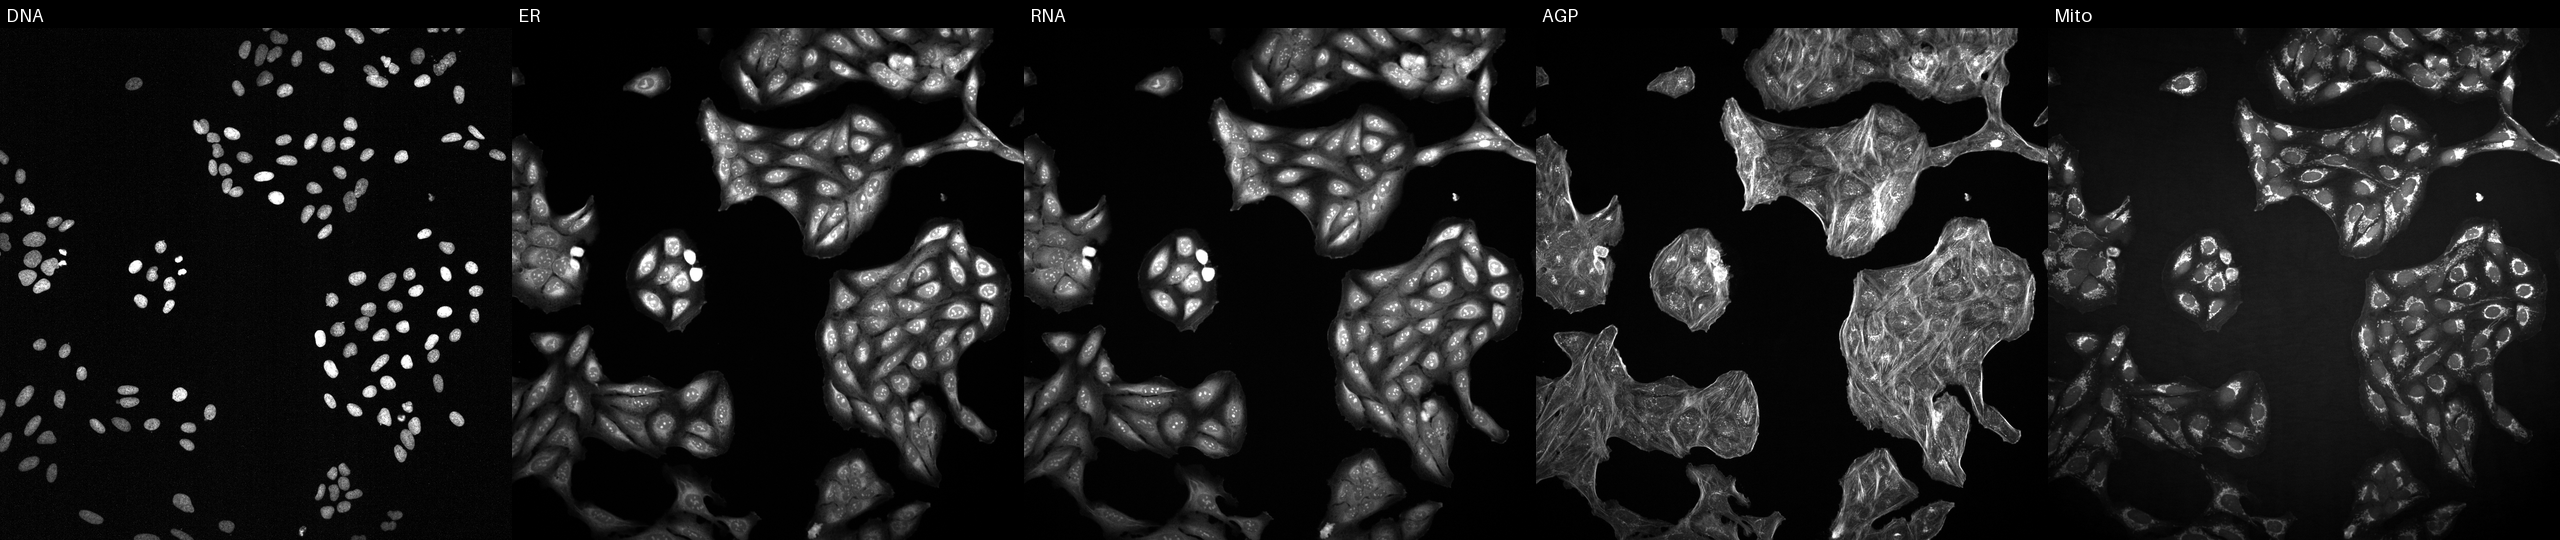
U2OS cells, Cell Painting assay, treated with a small-molecule compound (JUMP id JCP2022_113600). The five panels, left to right, show DNA (nuclei); ER (endoplasmic reticulum); RNA (nucleoli and cytoplasmic RNA); AGP (actin cytoskeleton, Golgi, and plasma membrane); Mito (mitochondria). Each panel is percentile-stretched 16-bit fluorescence. Source 2, plate 1053600674, well A24.